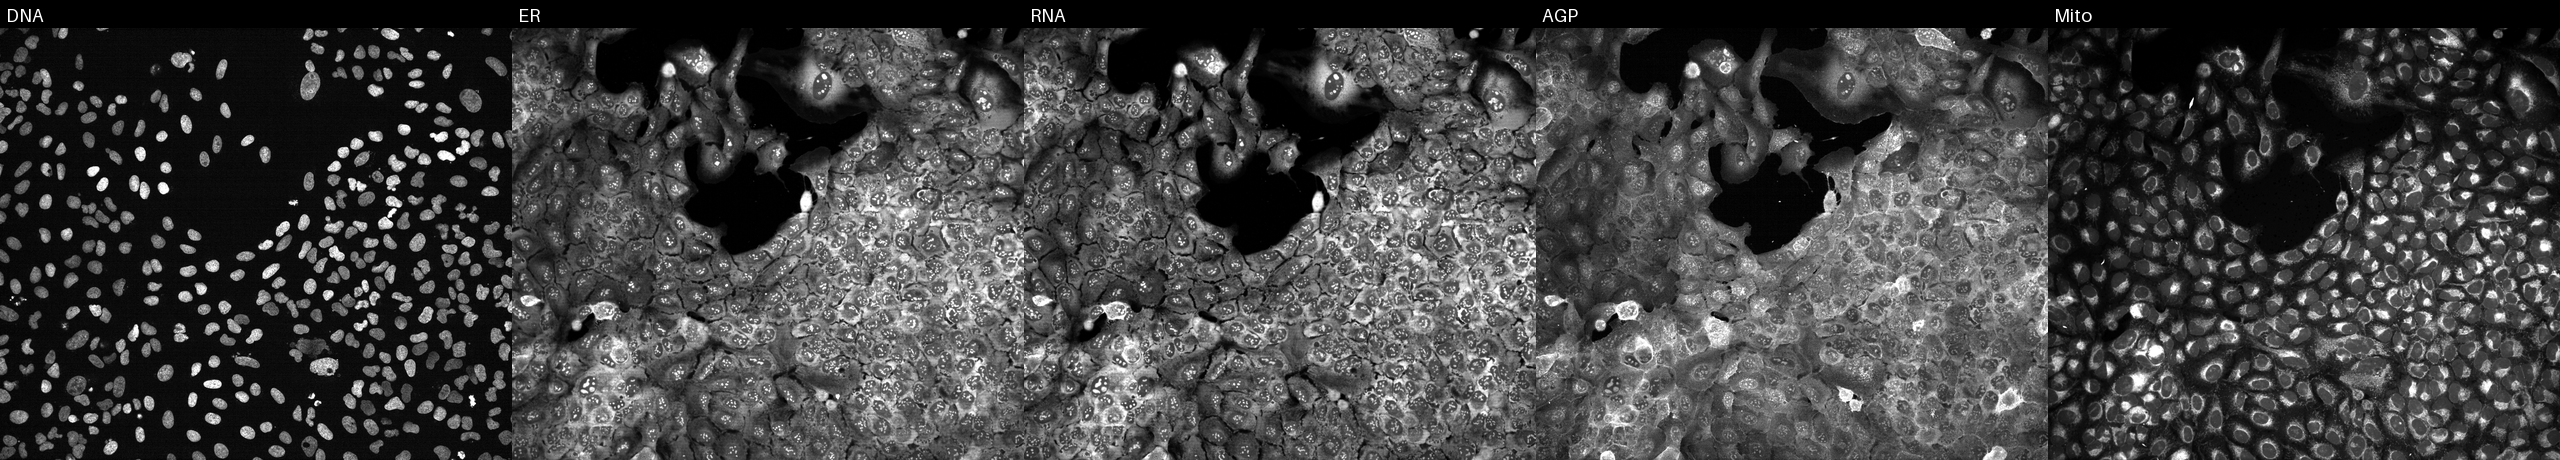
This image strip shows the five Cell Painting channels for a single field of U2OS cells CRISPR-edited to disrupt DNAJC27 (JUMP id JCP2022_801867). Panels show, left to right, DNA, ER, RNA, AGP, and Mito. Source 13, plate CP-CC9-R4-04, well E15.